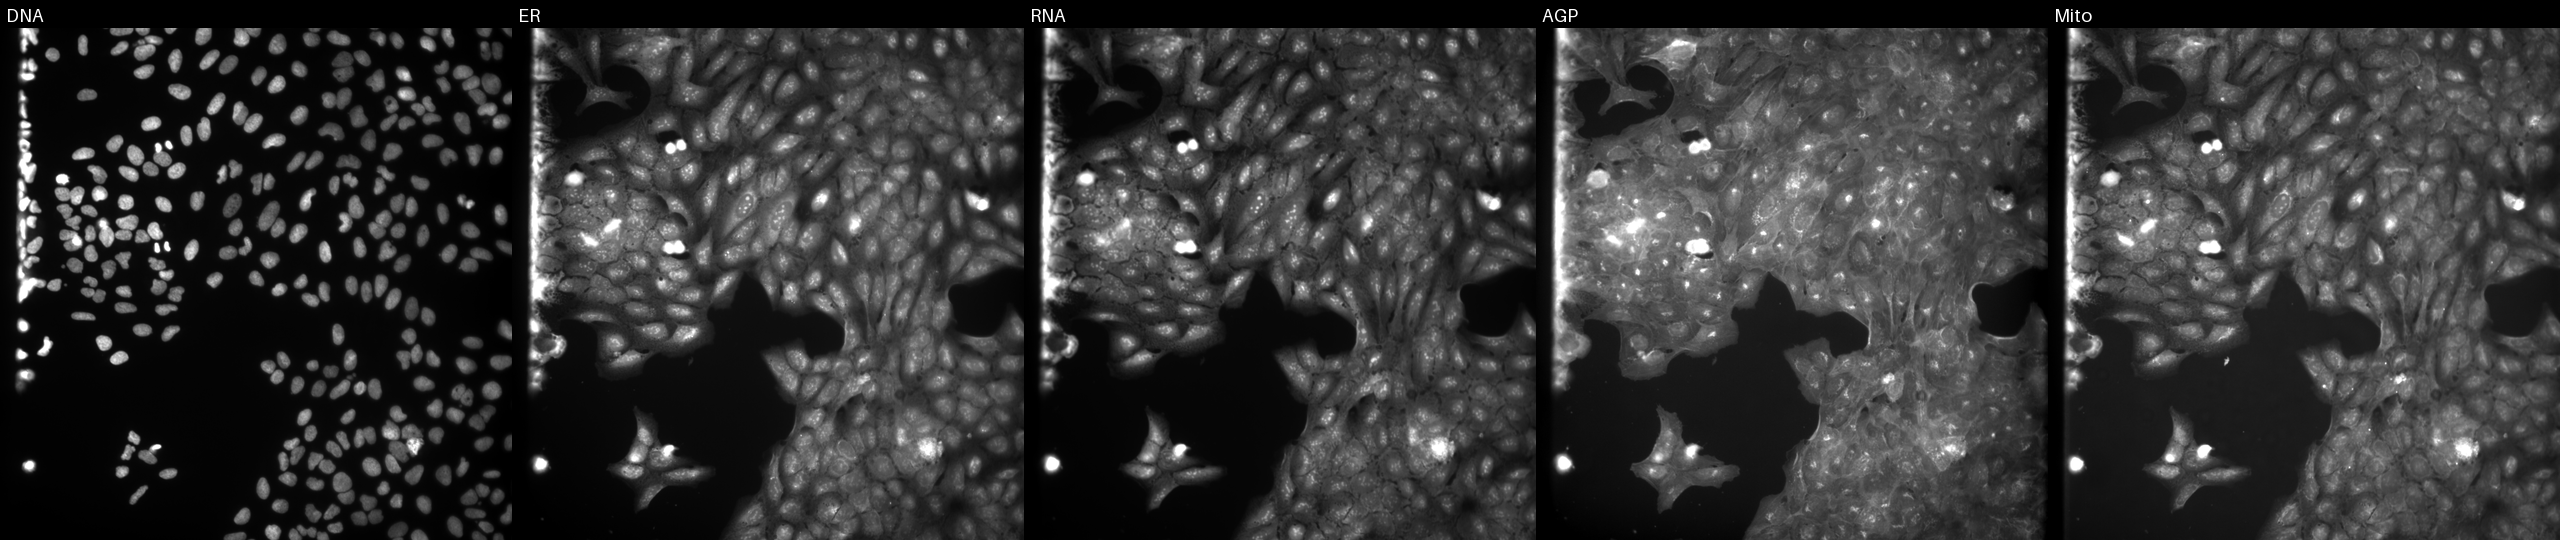
Five-channel Cell Painting image of U2OS cells perturbed with a small-molecule compound (InChIKey BUBNUJXLIQIFPD-UHFFFAOYSA-N) (JUMP id JCP2022_008676). Panels show, left to right, DNA (nuclei); ER (endoplasmic reticulum); RNA (nucleoli and cytoplasmic RNA); AGP (actin cytoskeleton, Golgi, and plasma membrane); Mito (mitochondria).